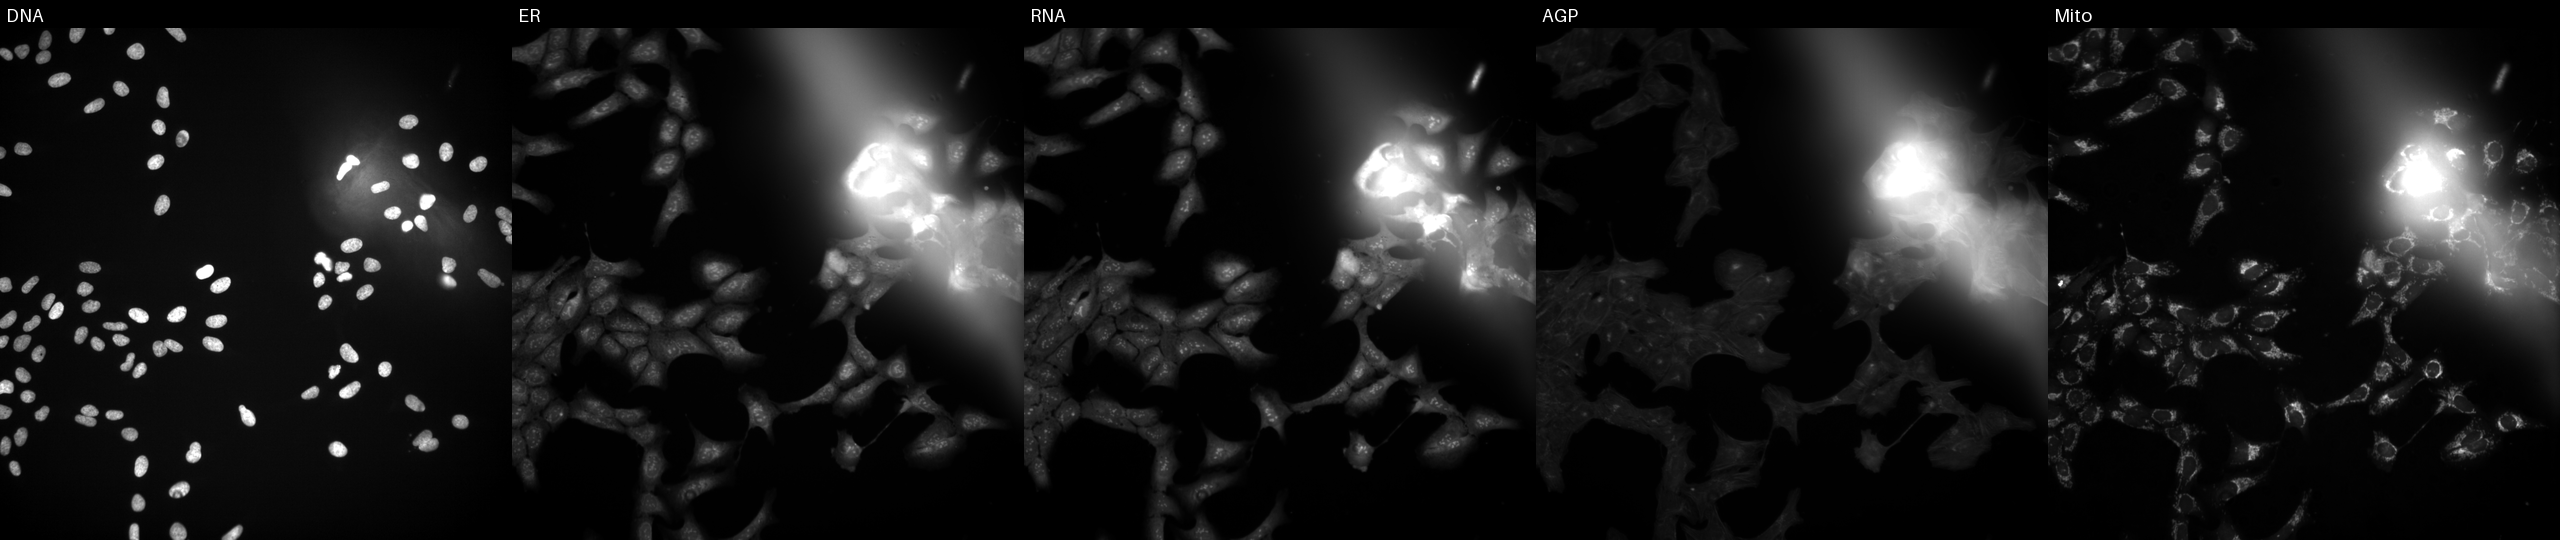
Channels (left→right): Hoechst 33342, concanavalin A, SYTO 14, phalloidin and WGA, MitoTracker. U2OS osteosarcoma cells treated with a small-molecule compound (InChIKey LLVZBTWPGQVVLW-UHFFFAOYSA-N) [SMILES: COCC(=O)NCC=Cc1ccc2[nH]cnc(=Nc3ccc(Oc4ccc(C)nc4)c(C)c3)c2c1] (JUMP id JCP2022_050271). Cell Painting assay, JUMP-CP dataset. Source 3, plate JCPQC051, well E12.